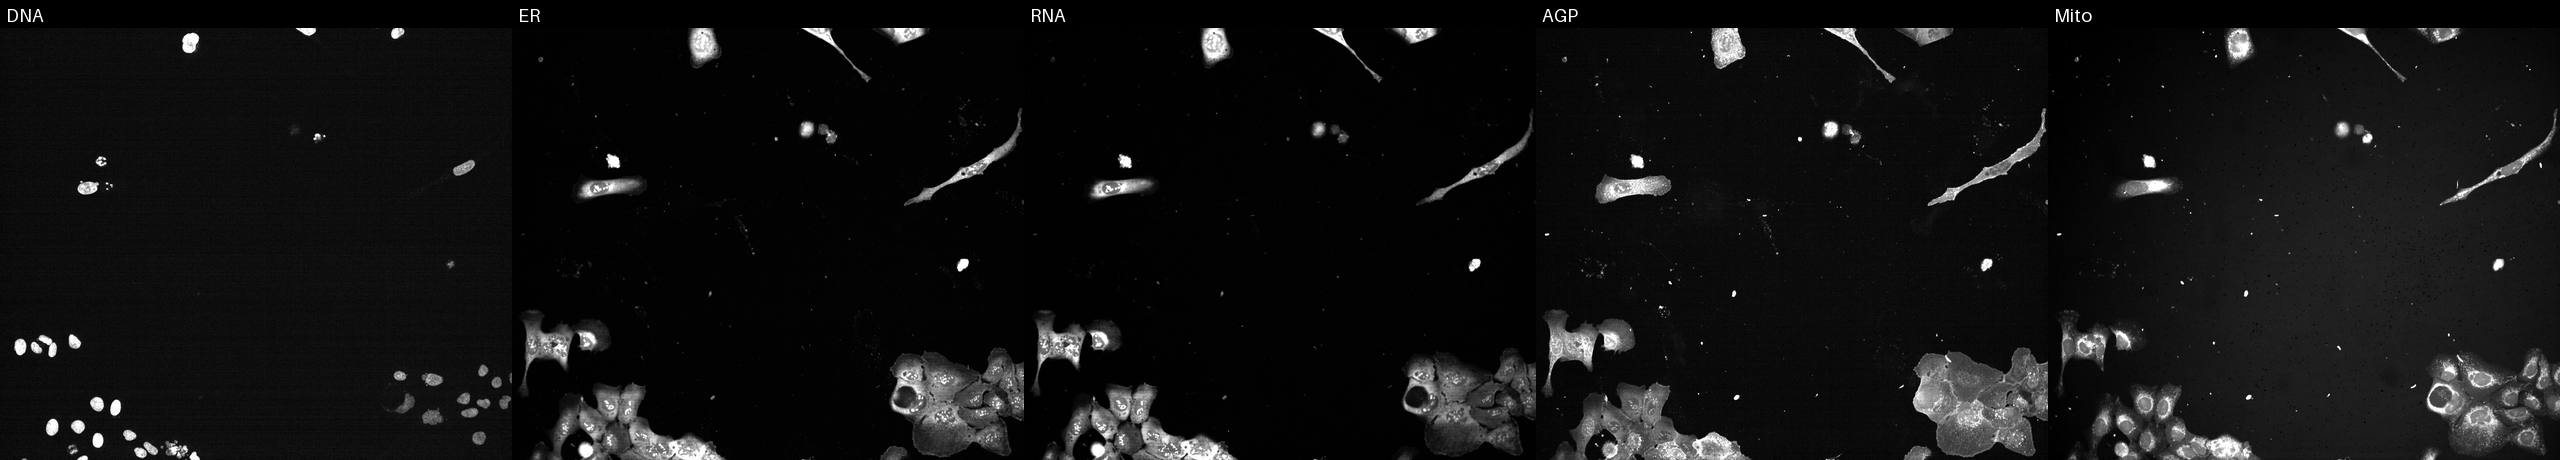
U2OS cells, Cell Painting assay, with PLK1 knocked out by CRISPR (positive control). The five panels, left to right, show DNA (nuclei); ER (endoplasmic reticulum); RNA (nucleoli and cytoplasmic RNA); AGP (actin cytoskeleton, Golgi, and plasma membrane); Mito (mitochondria). Each panel is percentile-stretched 16-bit fluorescence.